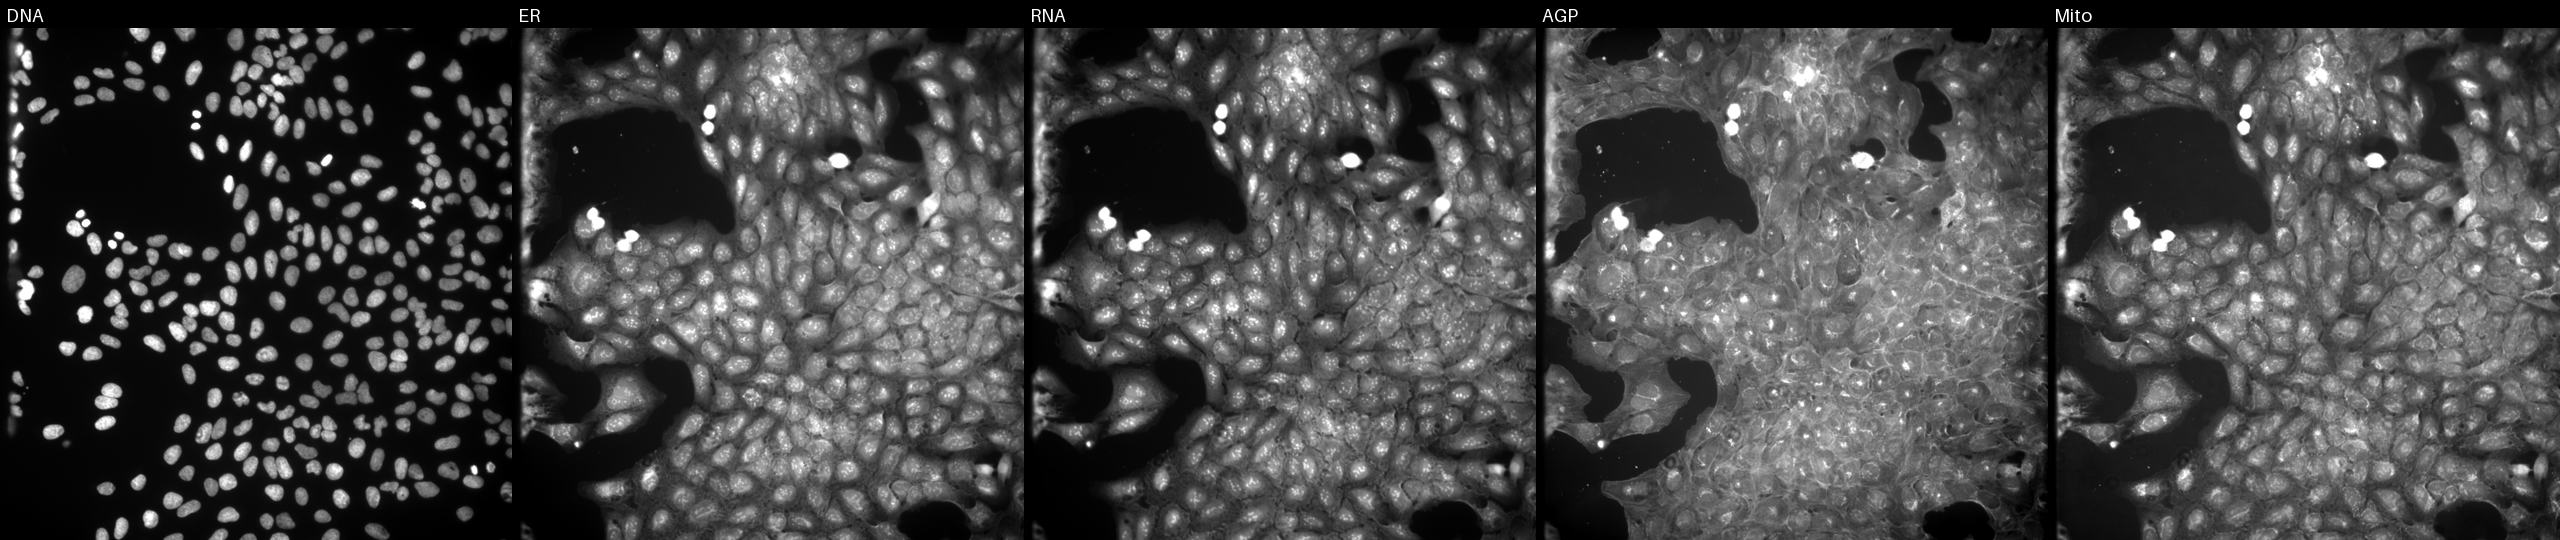
Panels show, left to right, DNA (nuclei); ER (endoplasmic reticulum); RNA (nucleoli and cytoplasmic RNA); AGP (actin cytoskeleton, Golgi, and plasma membrane); Mito (mitochondria). U2OS osteosarcoma cells perturbed with a small-molecule compound [SMILES: CC(=O)Nc1cccc(Oc2ccc3c(c2)C(=O)N(c2cccc(OC(C)=O)c2)C3=O)c1] (JUMP id JCP2022_005460). Cell Painting assay, JUMP-CP dataset.